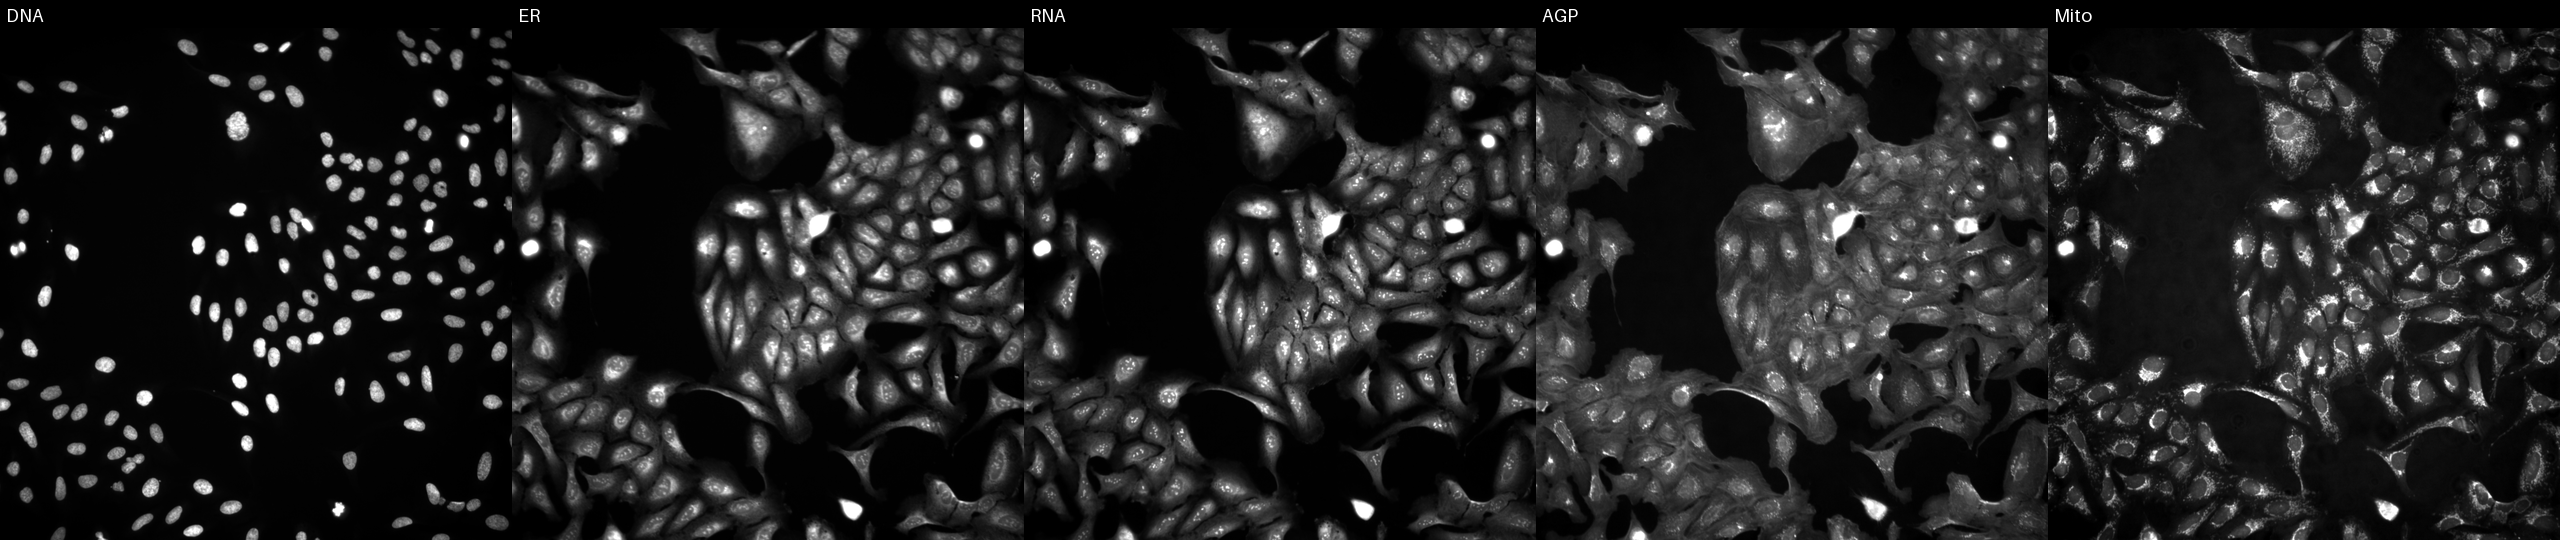
High-content fluorescence microscopy (Cell Painting). Cell line: U2OS. Perturbation: in an empty control well (no perturbation) (JUMP id JCP2022_999999). From left to right: DNA, ER, RNA, AGP, and Mito.